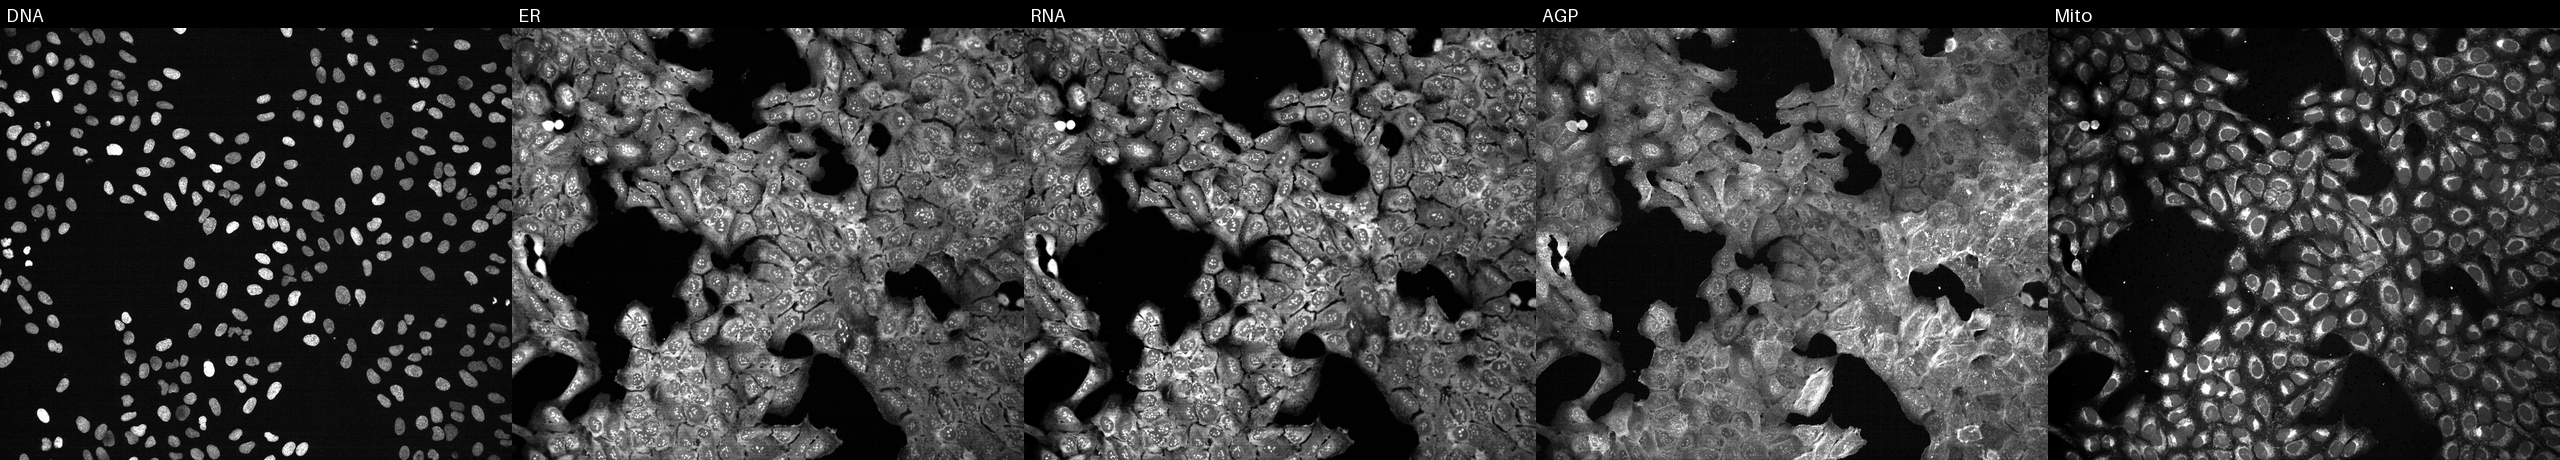
Channels (left→right): Hoechst 33342, concanavalin A, SYTO 14, phalloidin and WGA, MitoTracker. U2OS osteosarcoma cells following CRISPR knockout of SOAT1 (JUMP id JCP2022_806672). Cell Painting assay, JUMP-CP dataset.